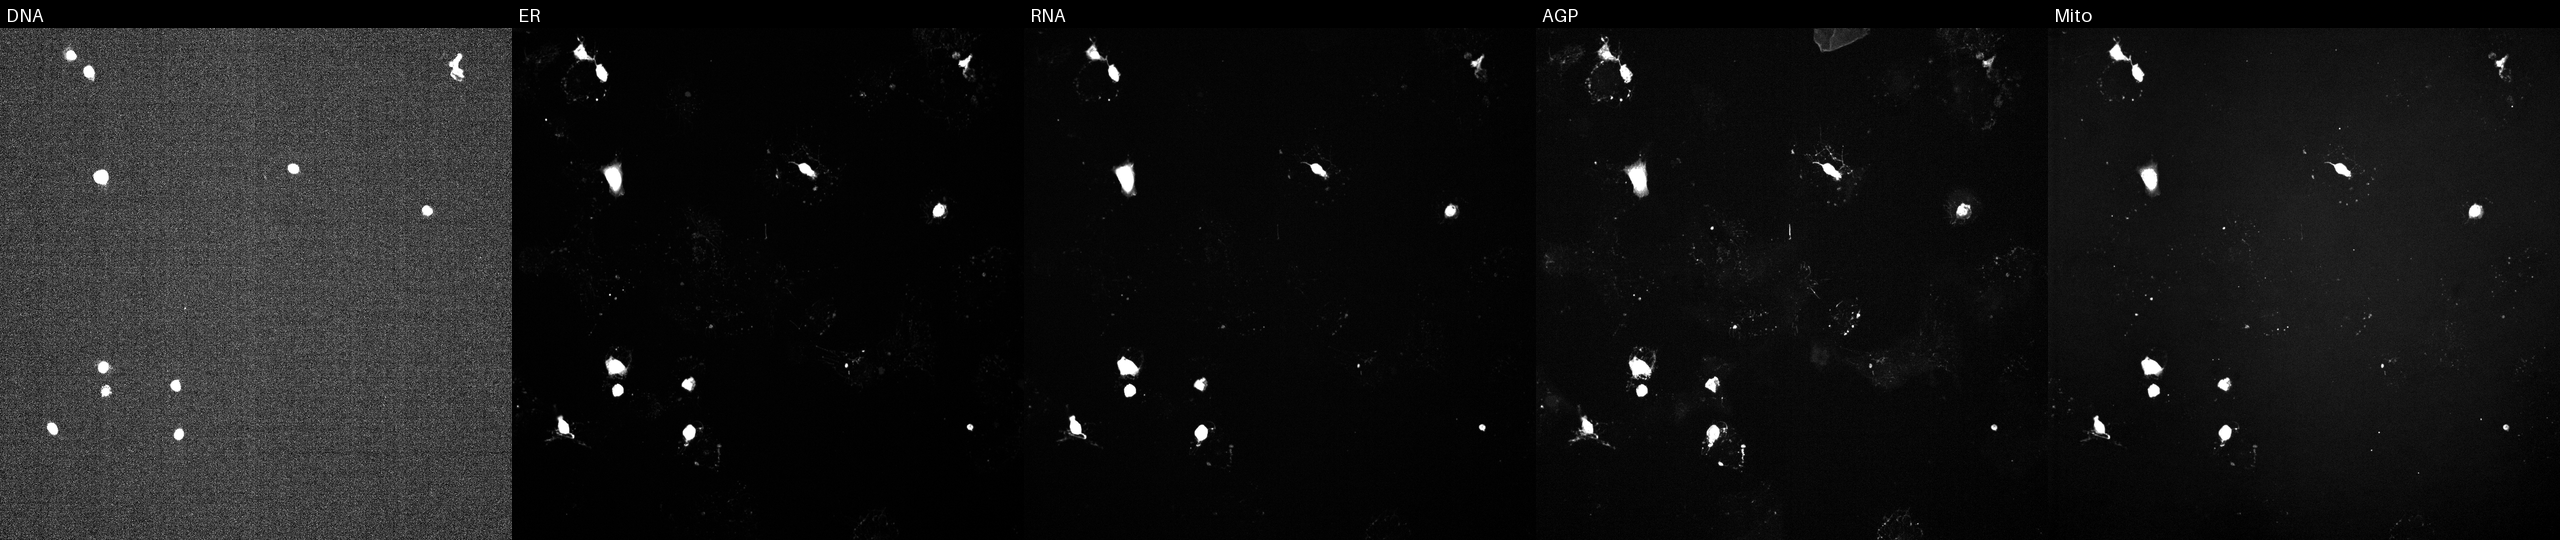
JUMP Cell Painting — TARGET2 plate. U2OS cells treated with a small-molecule compound (InChIKey IAYGCINLNONXHY-UHFFFAOYSA-N) (JUMP id JCP2022_033914). From left to right: DNA, ER, RNA, AGP, and Mito. Source 6, plate 110000294901, well F22.